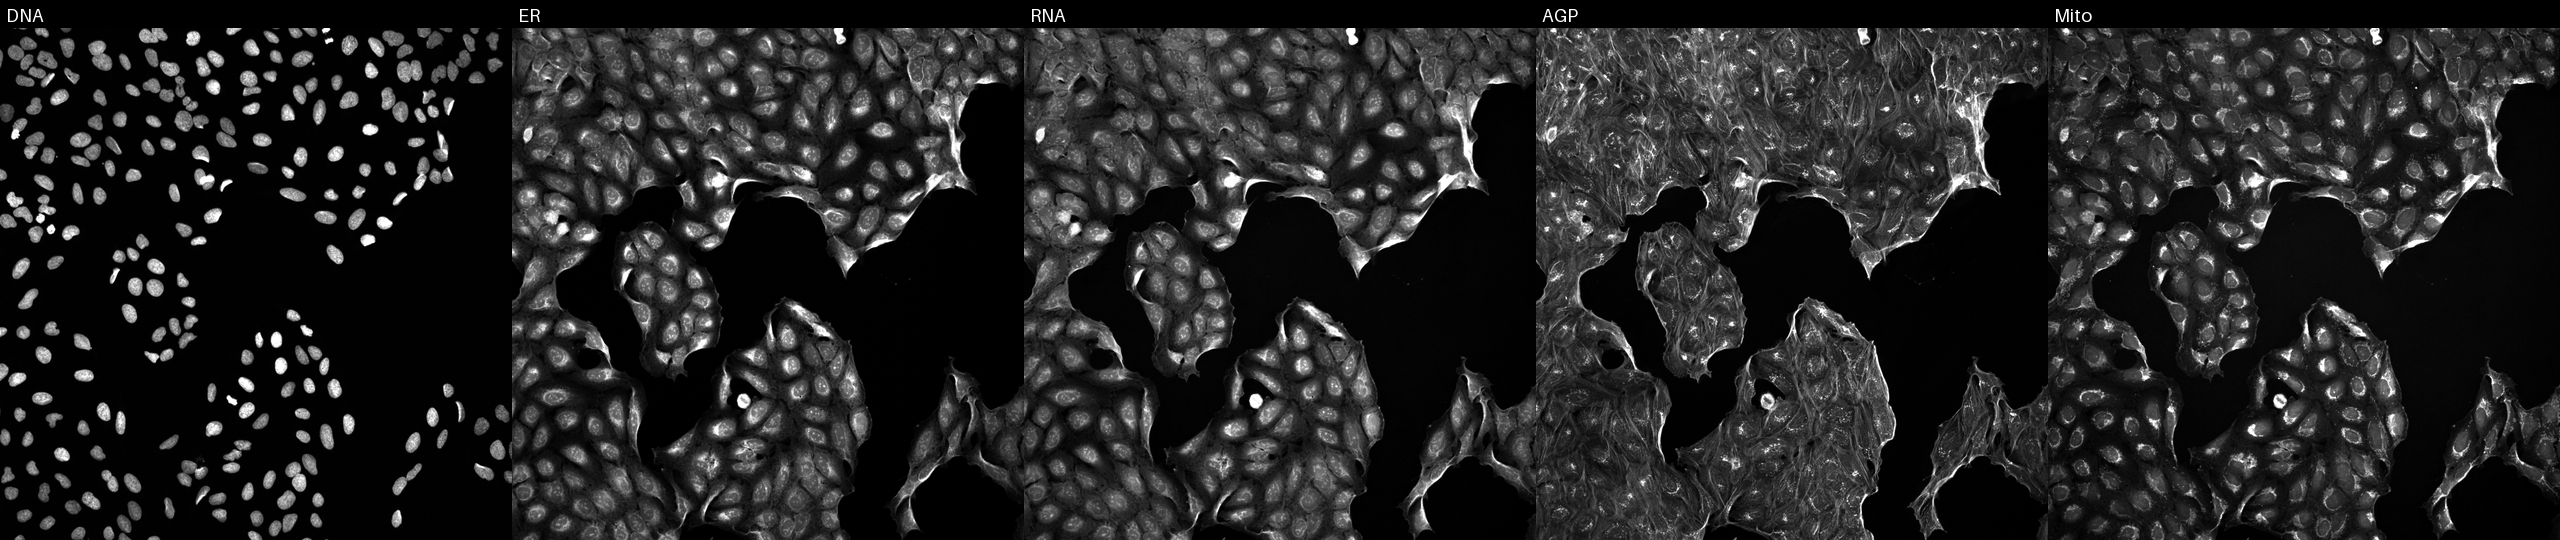
This image strip shows the five Cell Painting channels for a single field of U2OS cells perturbed with a small-molecule compound [SMILES: COc1ccc(C=CC(=O)Nc2ccccc2C(=O)O)cc1OC] (JUMP id JCP2022_062326). From left to right: DNA, ER, RNA, AGP, and Mito. Source 5, plate ACPJUM012, well B16.